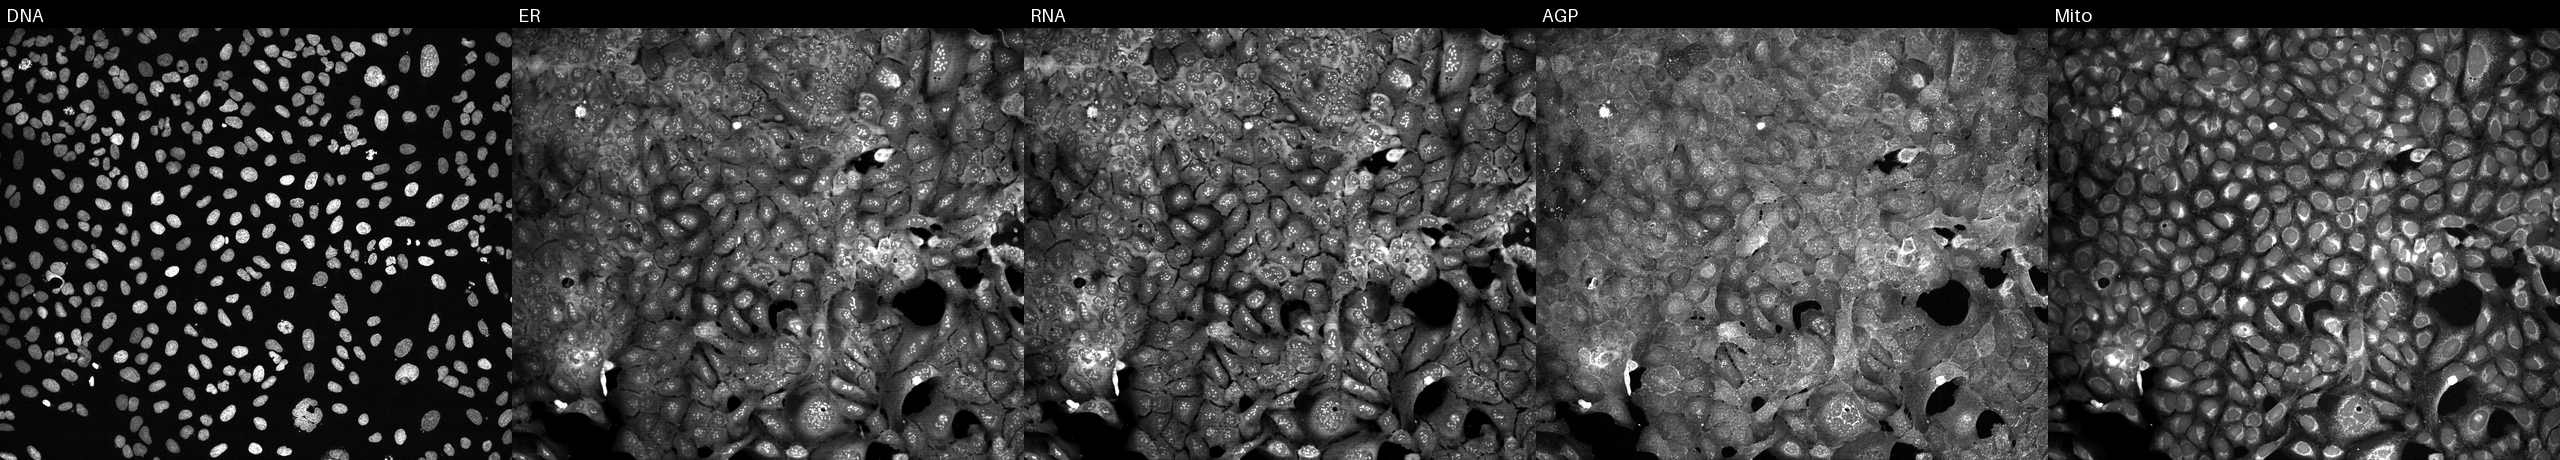
This image strip shows the five Cell Painting channels for a single field of U2OS cells with RHEB knocked out by CRISPR. Panels show, left to right, Hoechst 33342, concanavalin A, SYTO 14, phalloidin and WGA, MitoTracker.